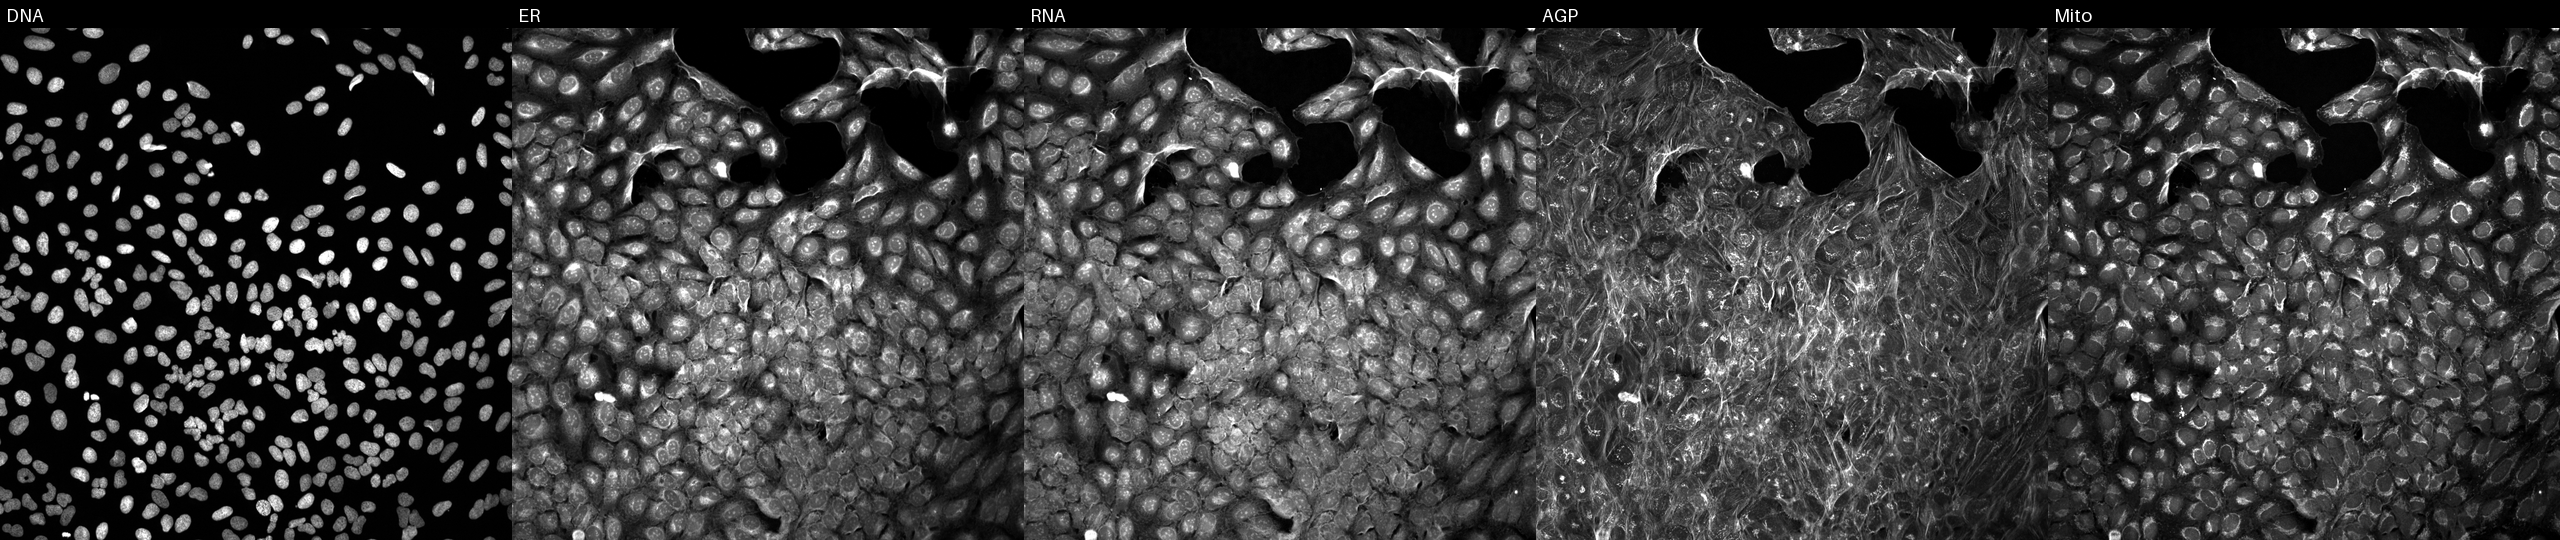
U2OS cells, Cell Painting assay, exposed to DMSO alone as a negative control. The five panels, left to right, show Hoechst 33342, concanavalin A, SYTO 14, phalloidin and WGA, MitoTracker. Each panel is percentile-stretched 16-bit fluorescence. Source 5, plate ACPJUM012, well M21.